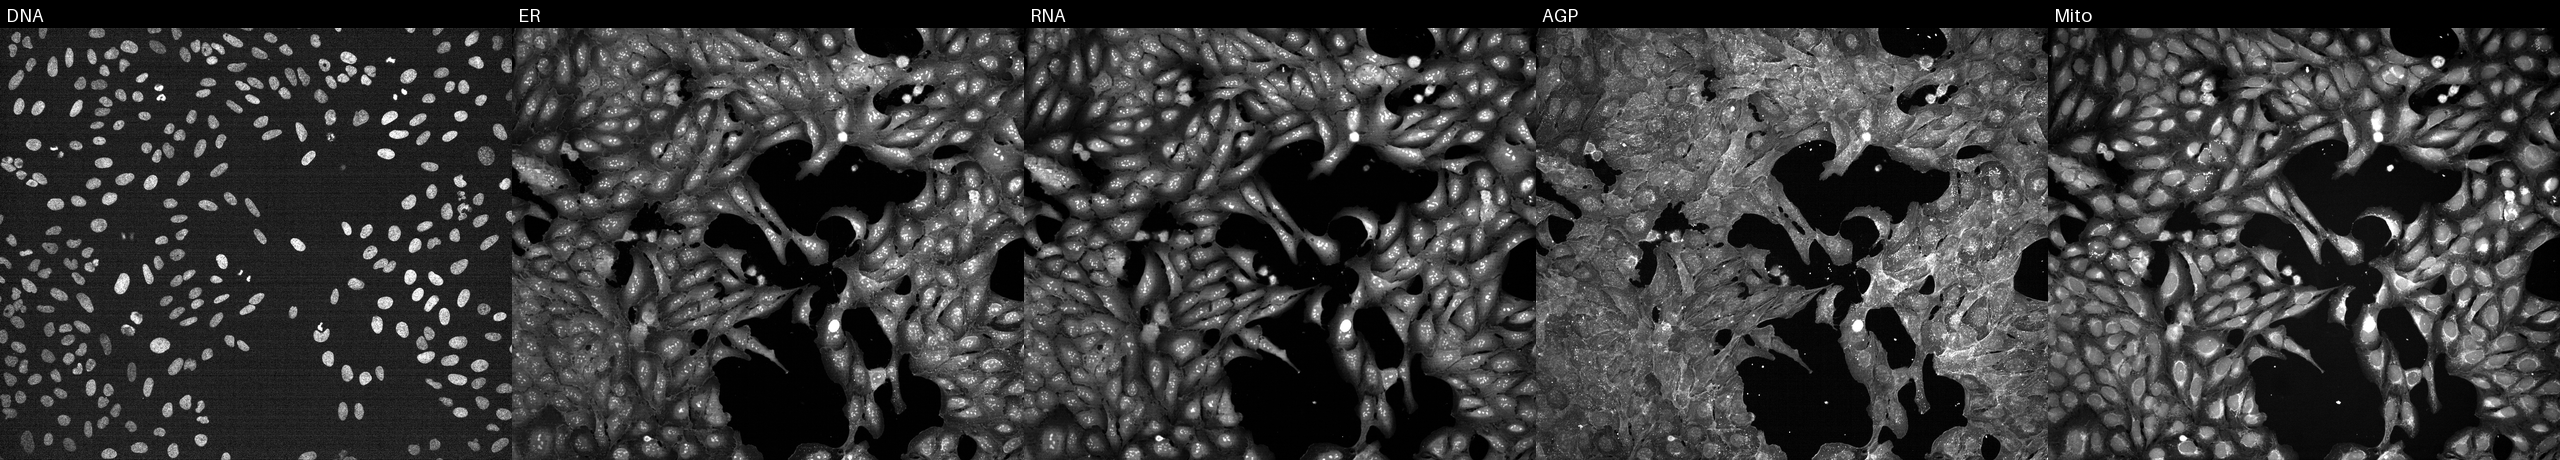
High-content fluorescence microscopy (Cell Painting). Cell line: U2OS. Perturbation: treated with a small-molecule compound (JUMP id JCP2022_103217). Panels show, left to right, Hoechst 33342, concanavalin A, SYTO 14, phalloidin and WGA, MitoTracker. Source 7, plate CP1-SC1-25, well A14.